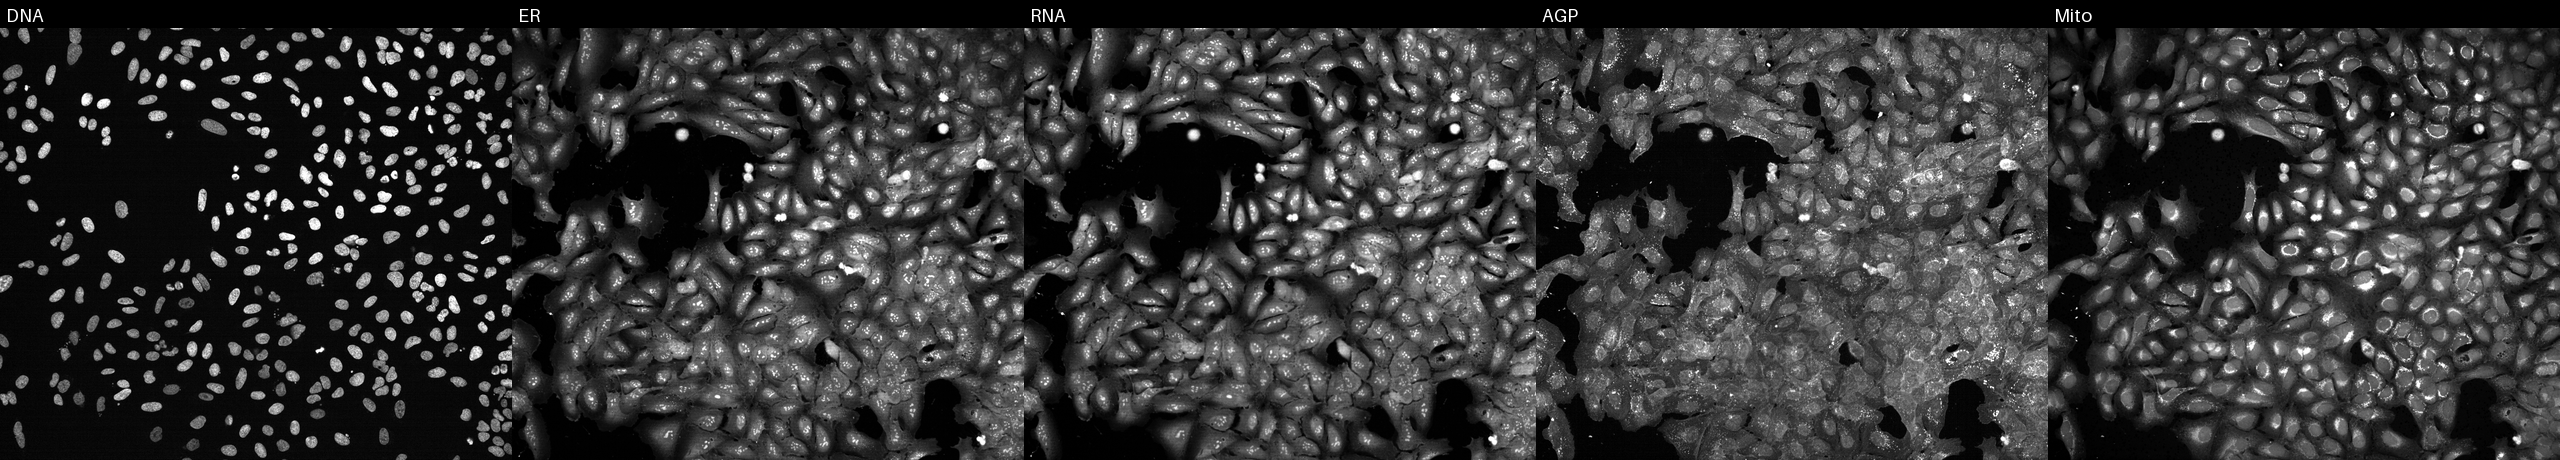
High-content fluorescence microscopy (Cell Painting). Cell line: U2OS. Perturbation: CRISPR-edited to disrupt HSPD1 (JUMP id JCP2022_803272). Panels show, left to right, DNA (nuclei); ER (endoplasmic reticulum); RNA (nucleoli and cytoplasmic RNA); AGP (actin cytoskeleton, Golgi, and plasma membrane); Mito (mitochondria).